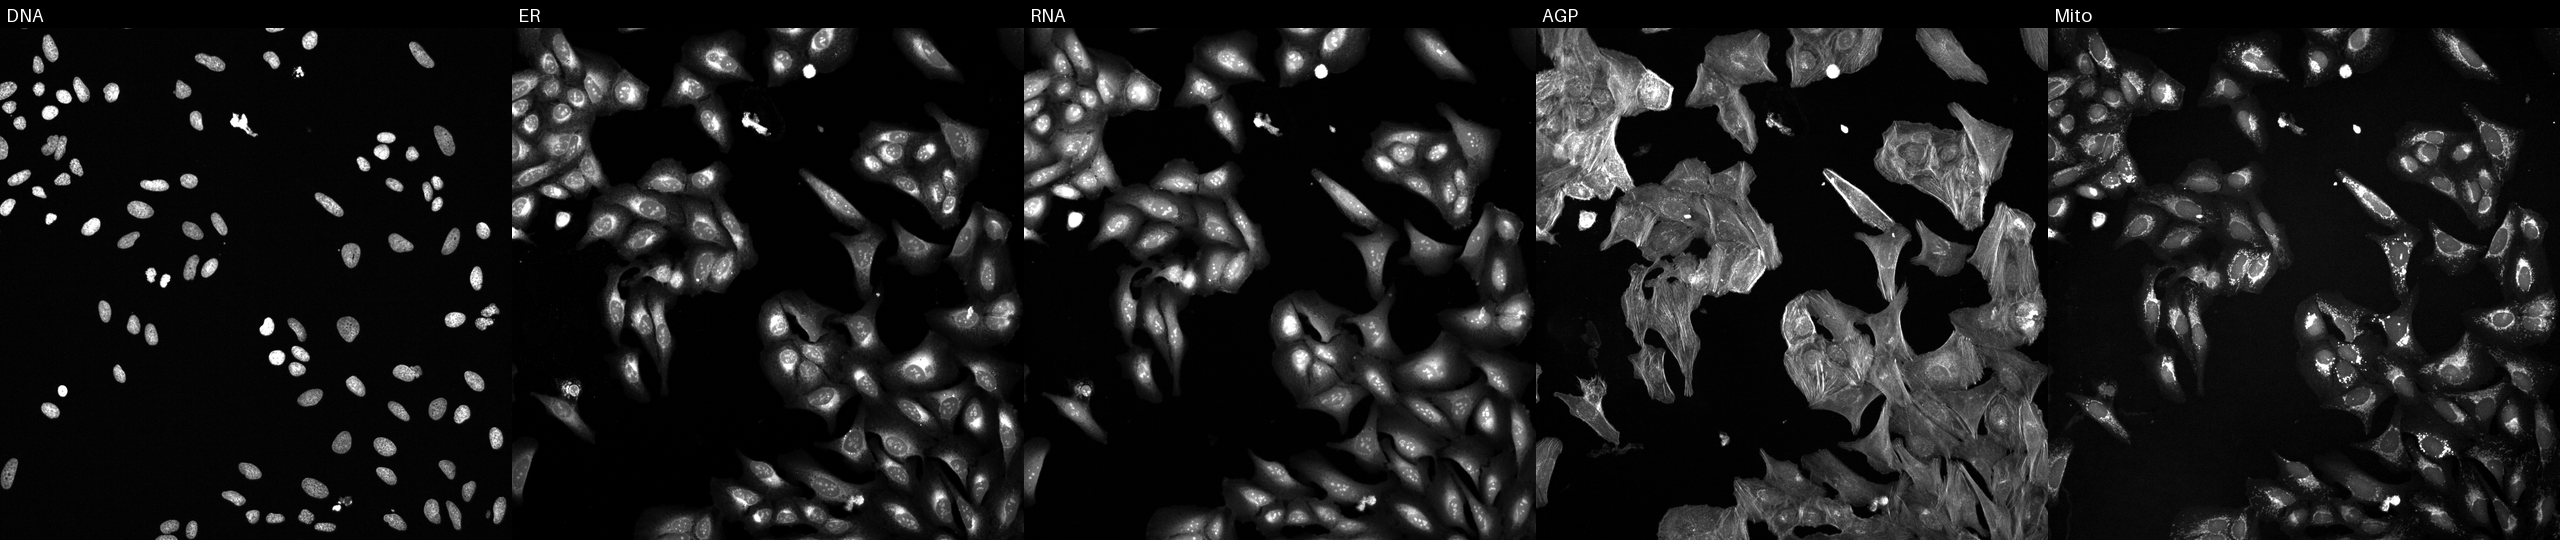
This image strip shows the five Cell Painting channels for a single field of U2OS cells treated with a small-molecule compound (InChIKey OQQVFCKUDYMWGV-UHFFFAOYSA-N). Panels show, left to right, DNA, ER, RNA, AGP, and Mito. Source 6, plate 110000293093, well M14.